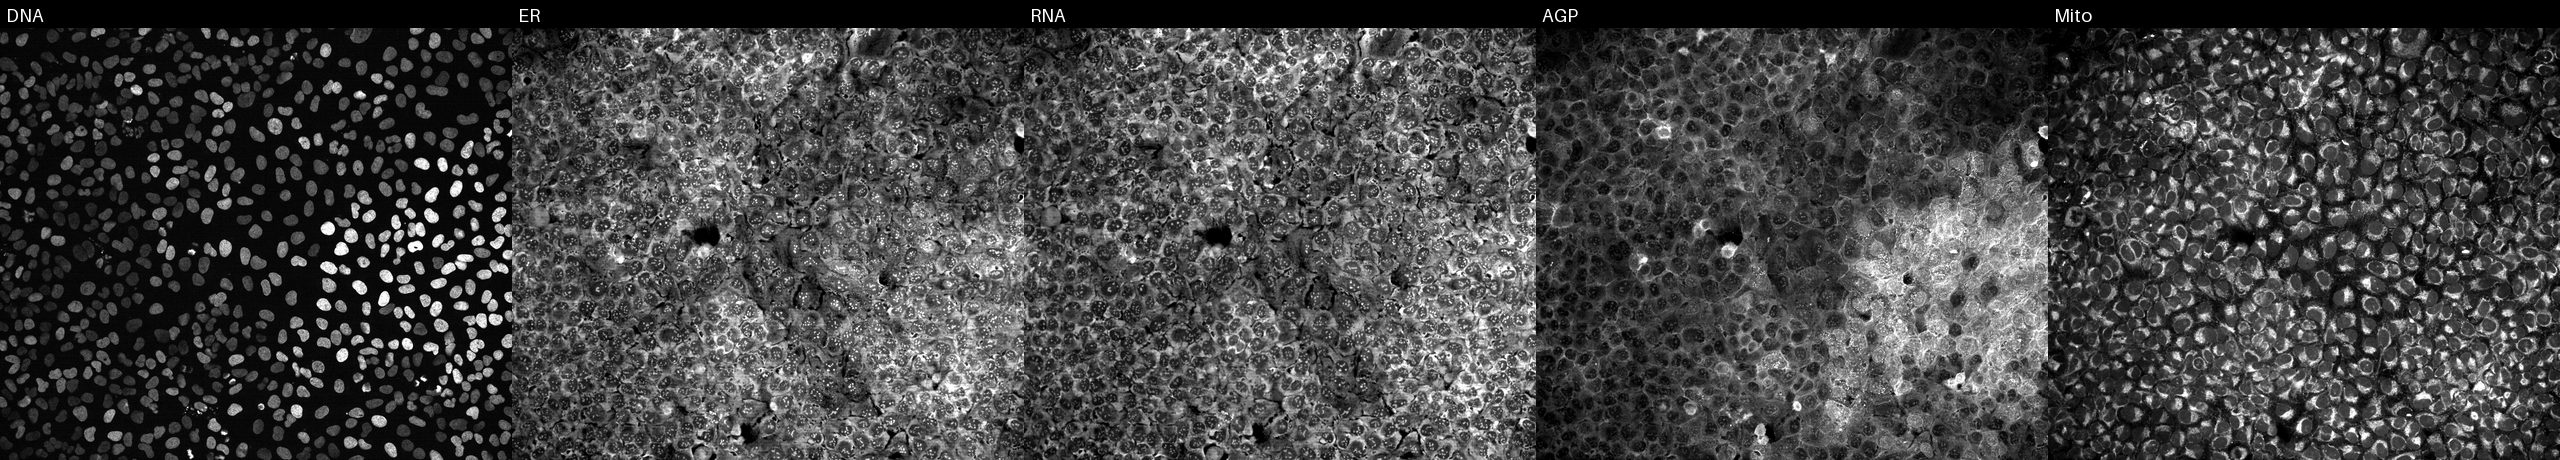
From left to right: DNA, ER, RNA, AGP, and Mito. U2OS osteosarcoma cells treated with aloxistatin (positive-control compound) (JUMP id JCP2022_085227). Cell Painting assay, JUMP-CP dataset.